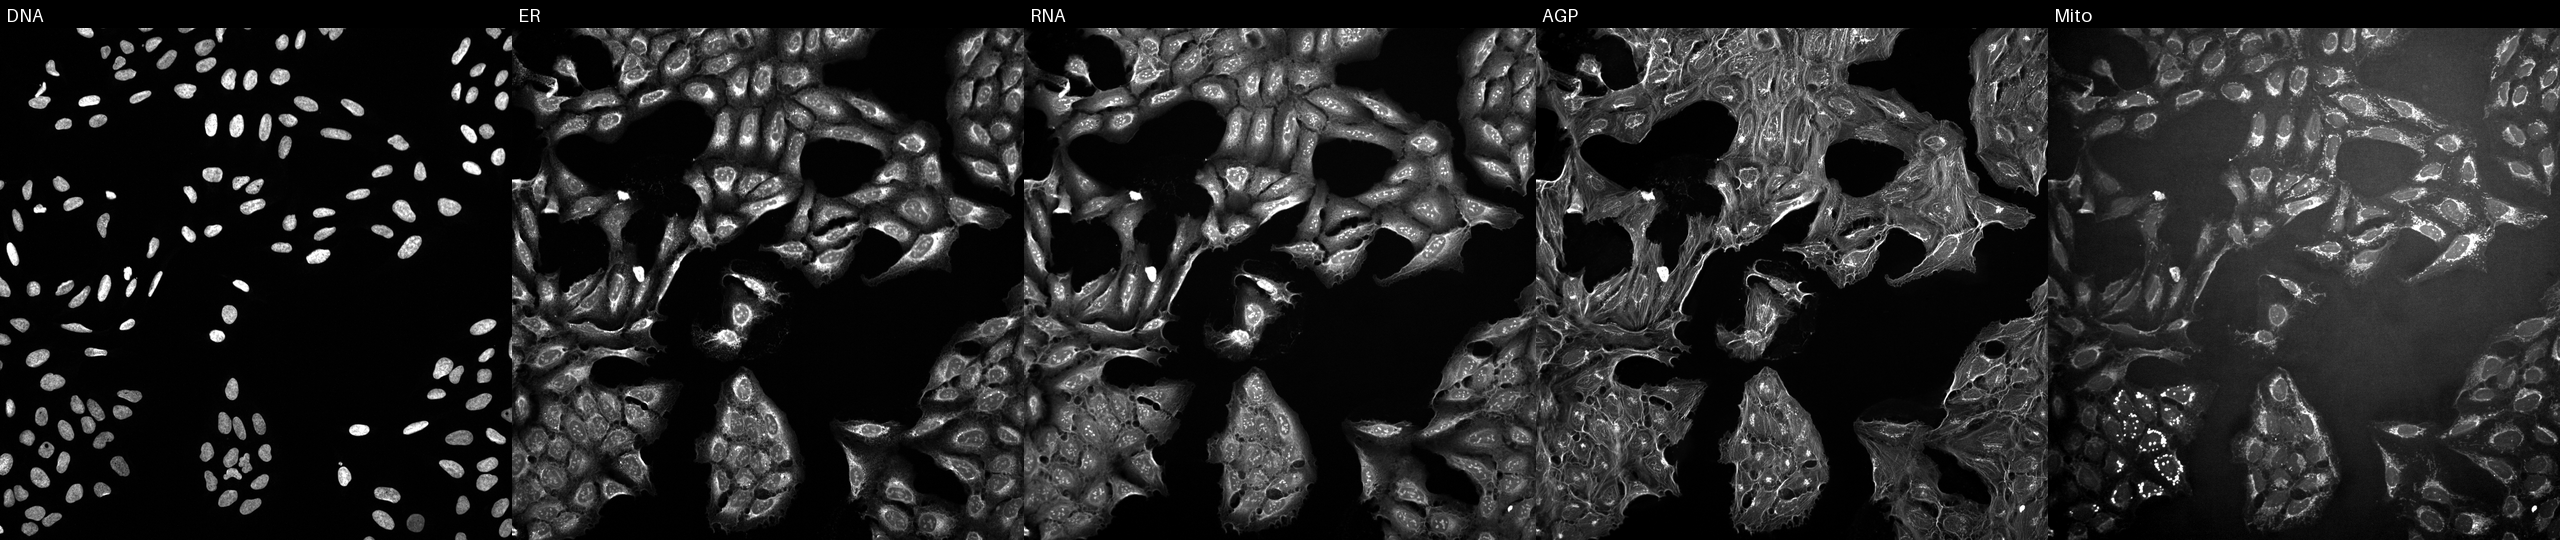
Five-channel Cell Painting image of U2OS cells exposed to a small-molecule compound (InChIKey AUZSBPNWYMHERV-UHFFFAOYSA-N) [SMILES: O=C(Cn1nc(C2CC2)ccc1=O)N=c1[nH]c(-c2ccccn2)cs1]. From left to right: DNA, ER, RNA, AGP, and Mito.